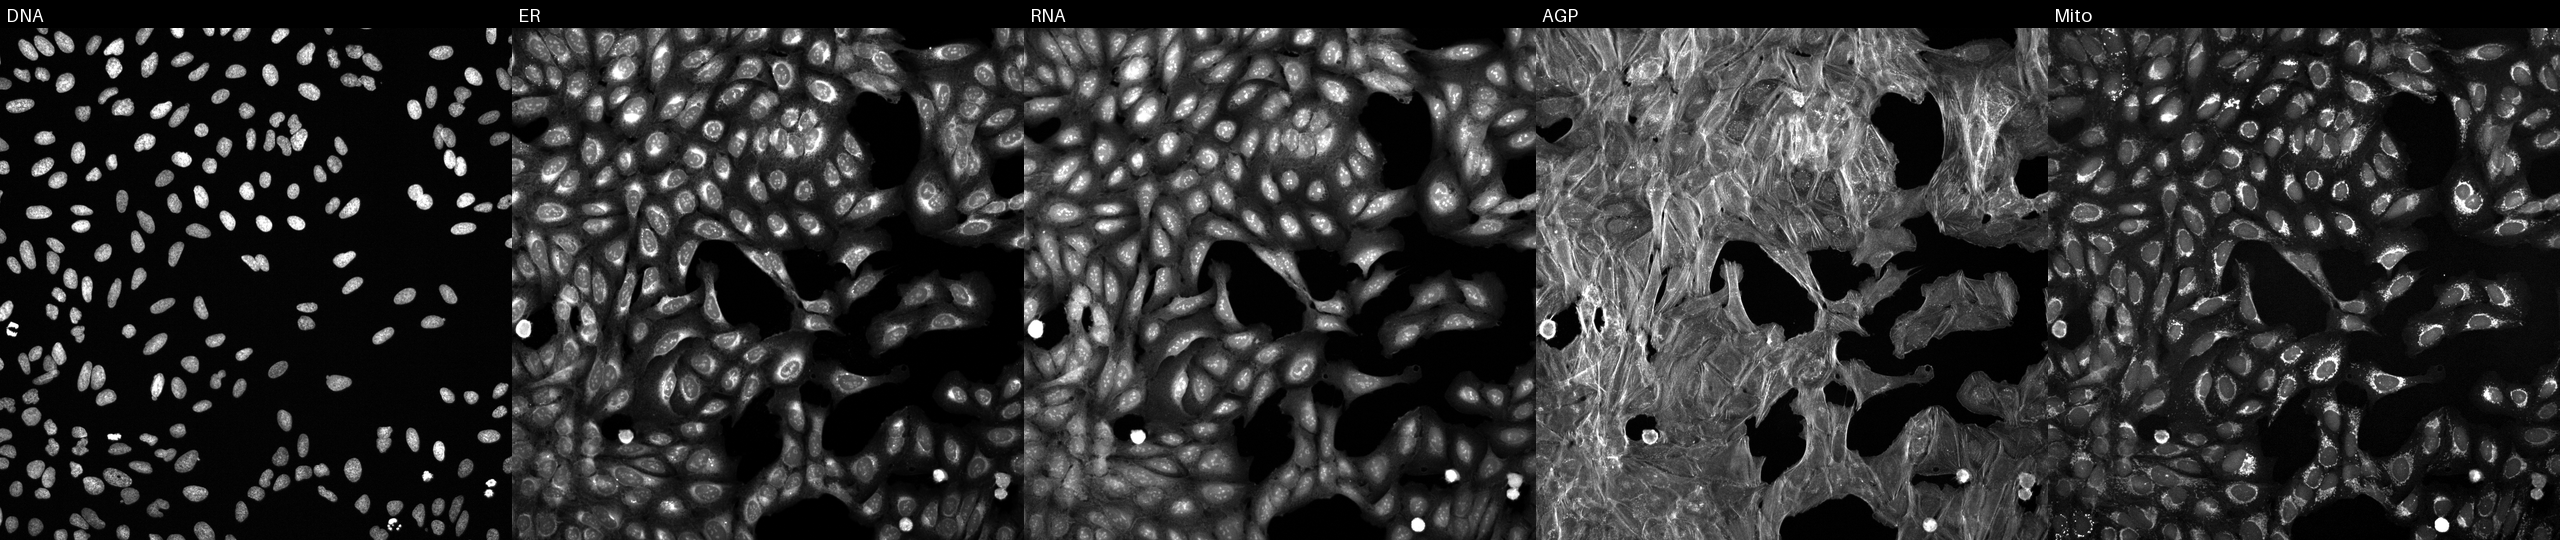
U2OS cells, Cell Painting assay, treated with a small-molecule compound (InChIKey RIJLVEAXPNLDTC-UHFFFAOYSA-N) (JUMP id JCP2022_078581). Panels show, left to right, DNA, ER, RNA, AGP, and Mito. Each panel is percentile-stretched 16-bit fluorescence. Source 6, plate 110000293081, well N12.